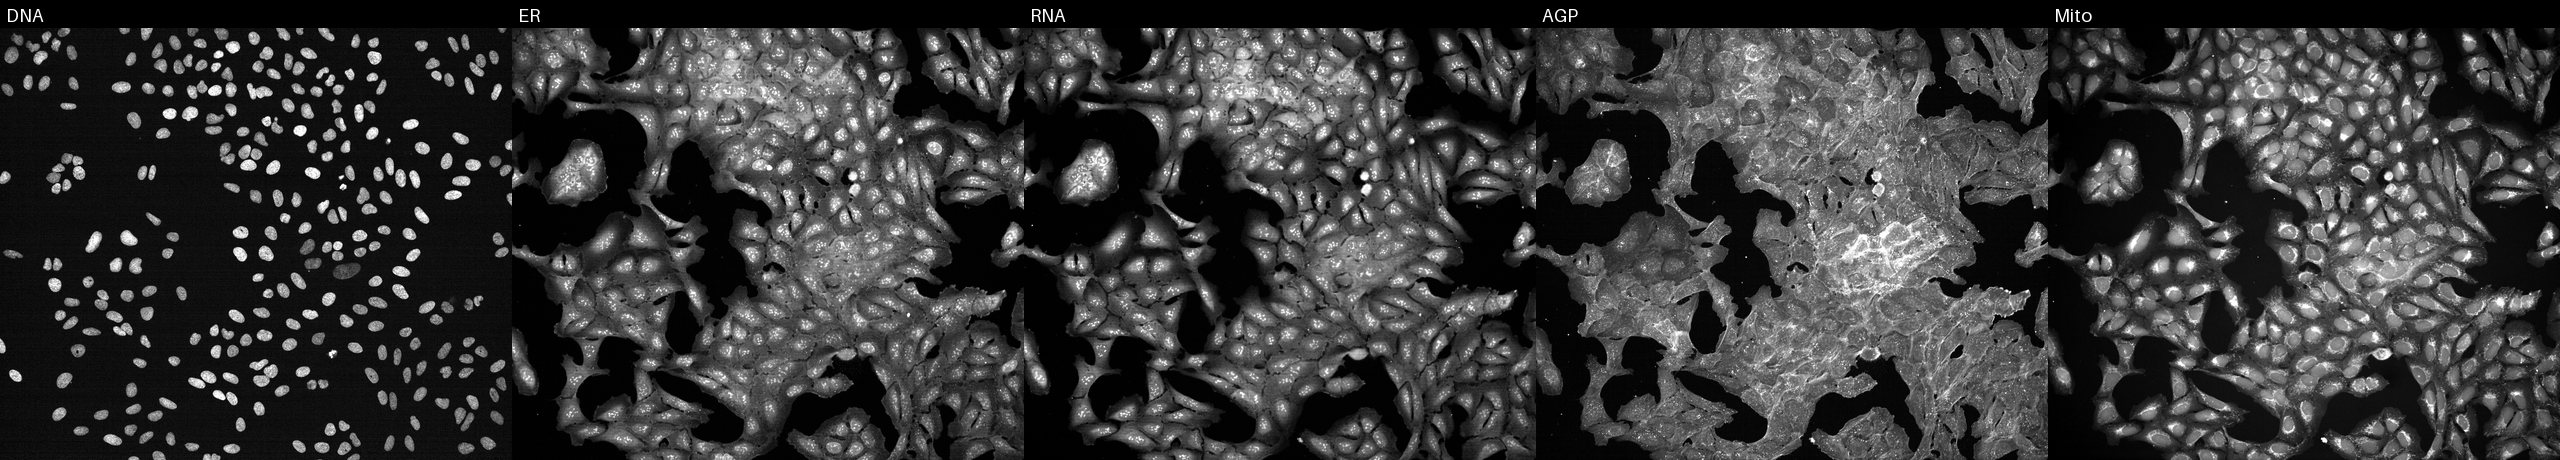
High-content fluorescence microscopy (Cell Painting). Cell line: U2OS. Perturbation: exposed to DMSO alone as a negative control (JUMP id JCP2022_033924). Channels (left→right): Hoechst 33342, concanavalin A, SYTO 14, phalloidin and WGA, MitoTracker.